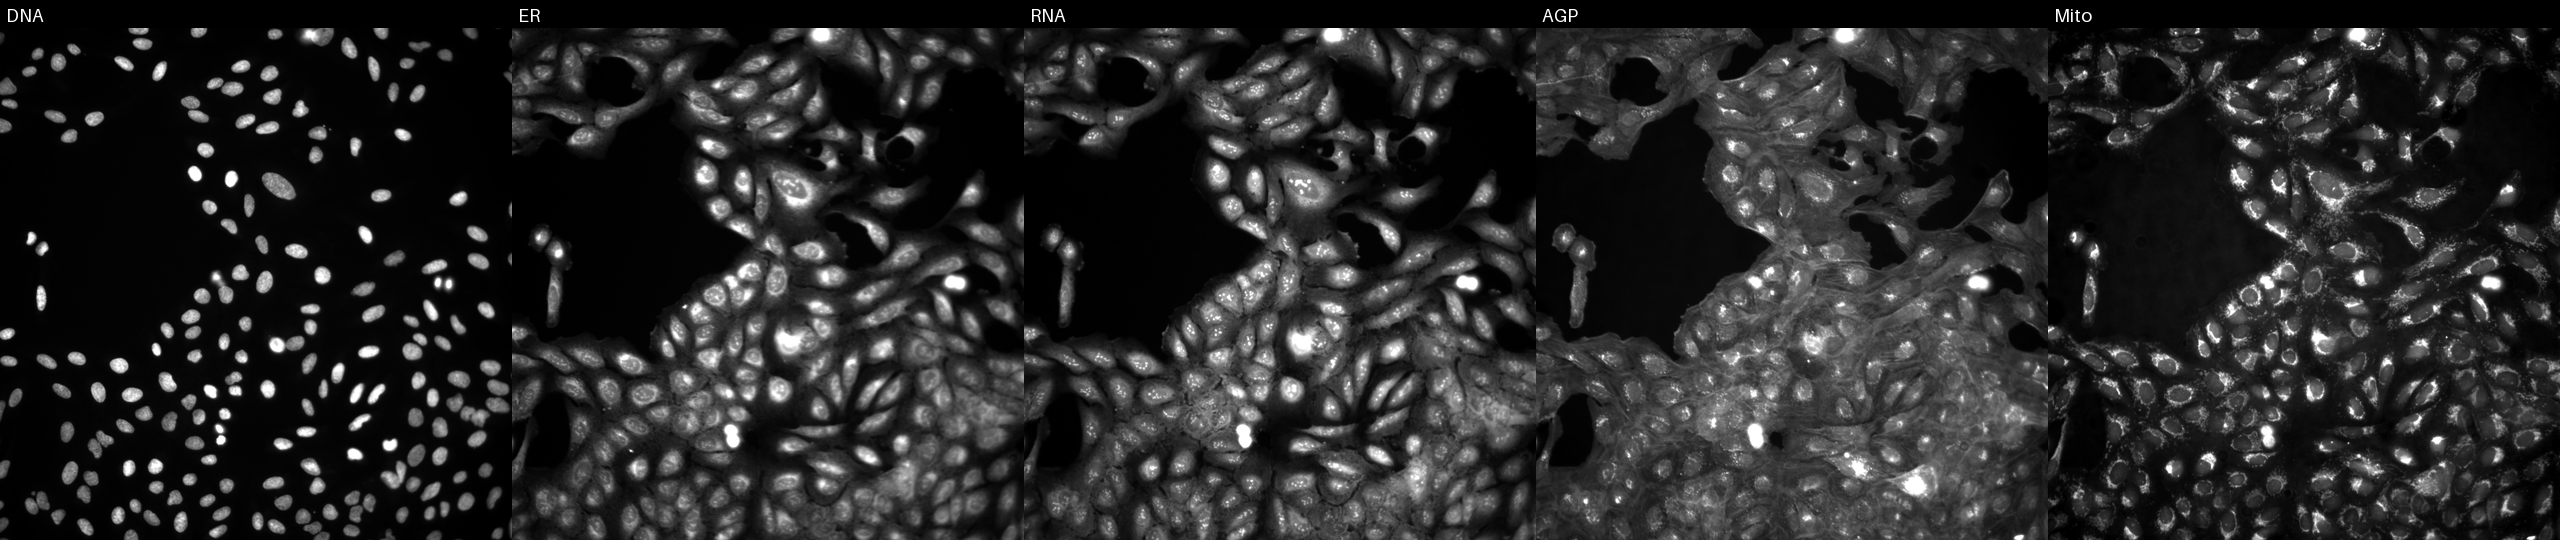
This image strip shows the five Cell Painting channels for a single field of U2OS cells in an empty control well (no perturbation) (JUMP id JCP2022_999999). Channels (left→right): DNA (nuclei); ER (endoplasmic reticulum); RNA (nucleoli and cytoplasmic RNA); AGP (actin cytoskeleton, Golgi, and plasma membrane); Mito (mitochondria). Source 4, plate BR00124793, well P20.